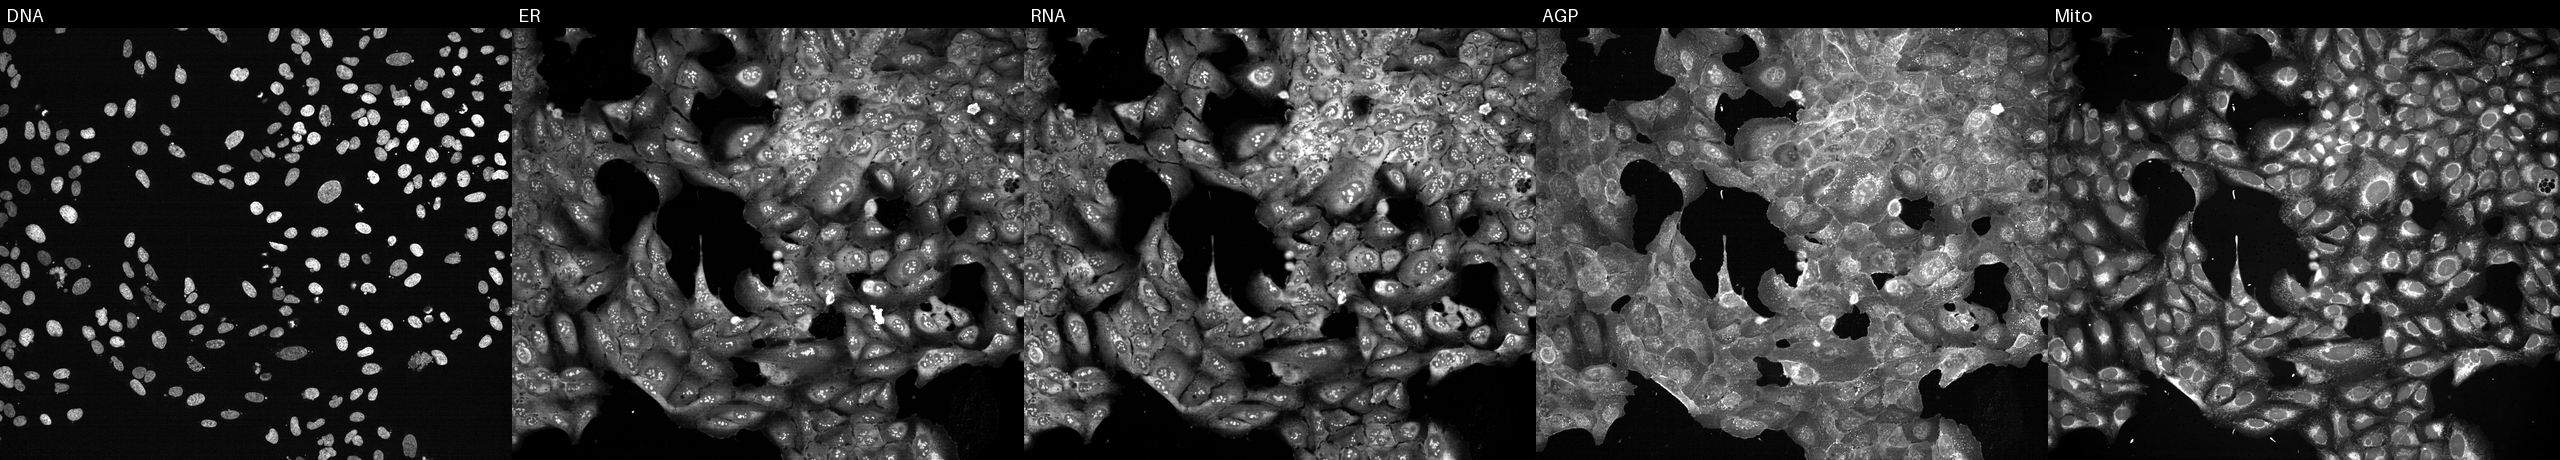
Channels (left→right): DNA, ER, RNA, AGP, and Mito. U2OS osteosarcoma cells CRISPR-edited to disrupt SLC4A4 (JUMP id JCP2022_806549). Cell Painting assay, JUMP-CP dataset. Source 13, plate CP-CC9-R5-01, well A11.